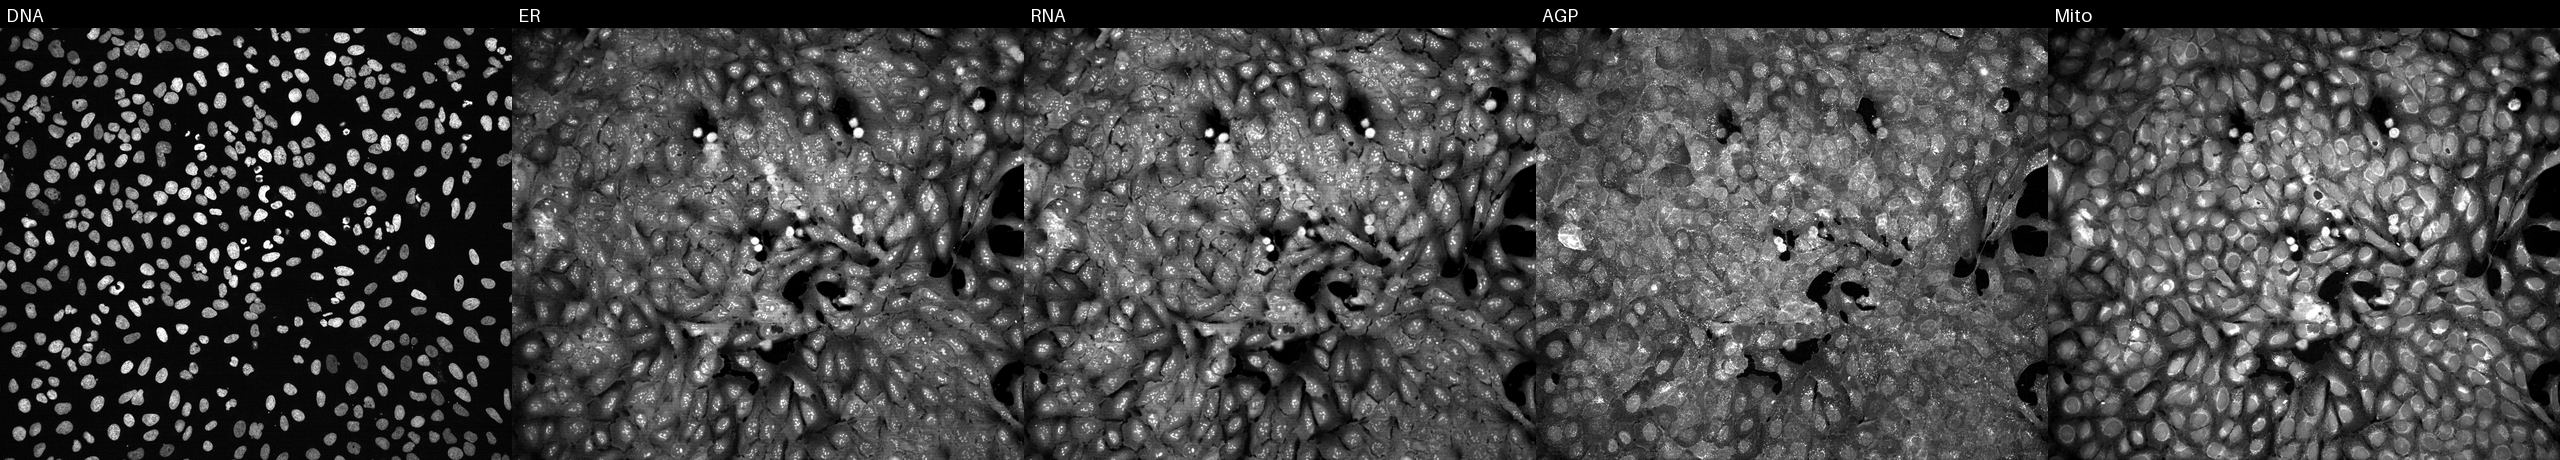
U2OS cells, Cell Painting assay, CRISPR-edited to disrupt DNASE2B (JUMP id JCP2022_801875). Channels (left→right): DNA (nuclei); ER (endoplasmic reticulum); RNA (nucleoli and cytoplasmic RNA); AGP (actin cytoskeleton, Golgi, and plasma membrane); Mito (mitochondria). Each panel is percentile-stretched 16-bit fluorescence.